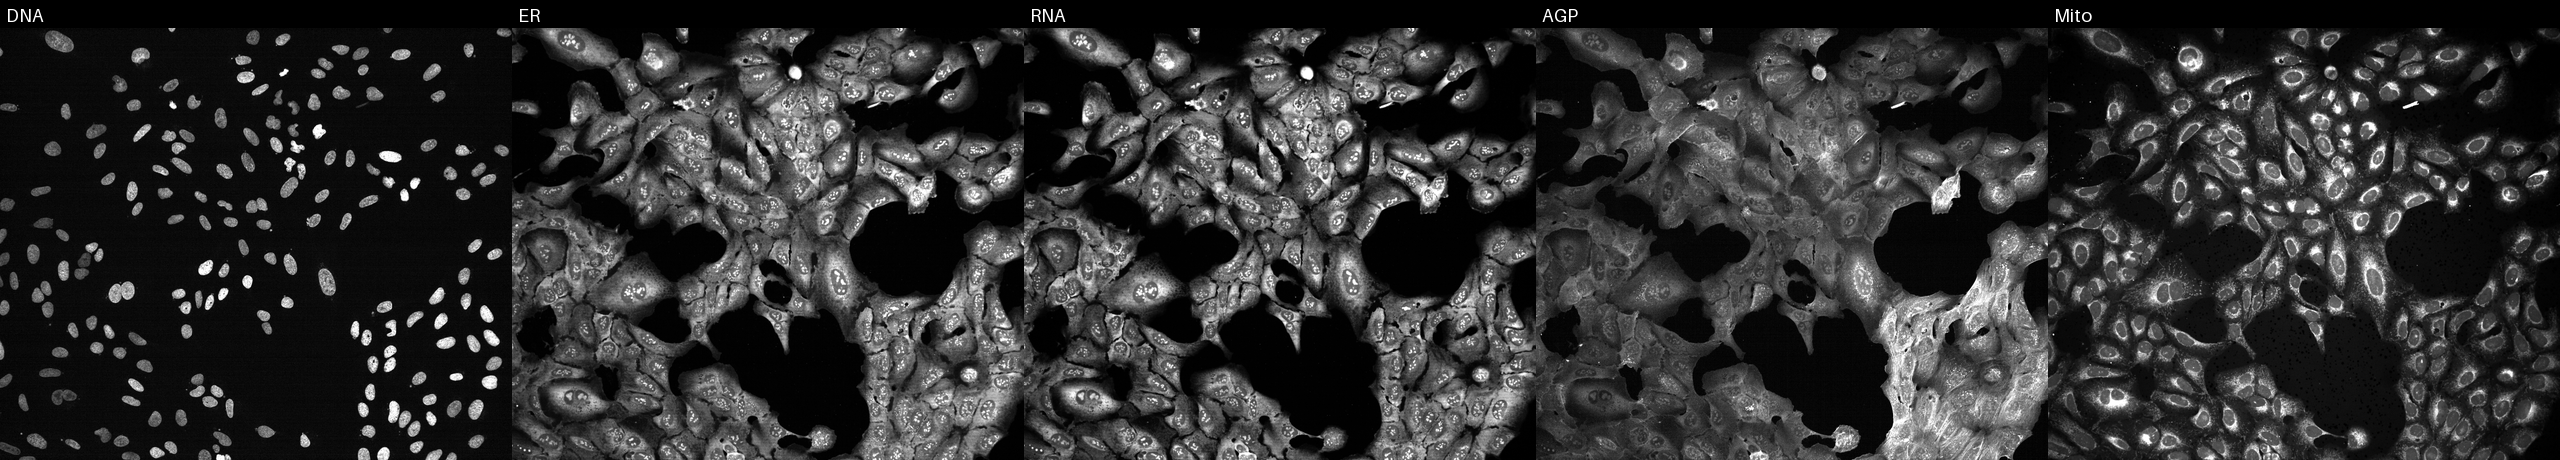
U2OS cells, Cell Painting assay, following CRISPR knockout of POFUT1 (JUMP id JCP2022_805319). The five panels, left to right, show Hoechst 33342, concanavalin A, SYTO 14, phalloidin and WGA, MitoTracker. Each panel is percentile-stretched 16-bit fluorescence. Source 13, plate CP-CC9-R2-01, well E04.